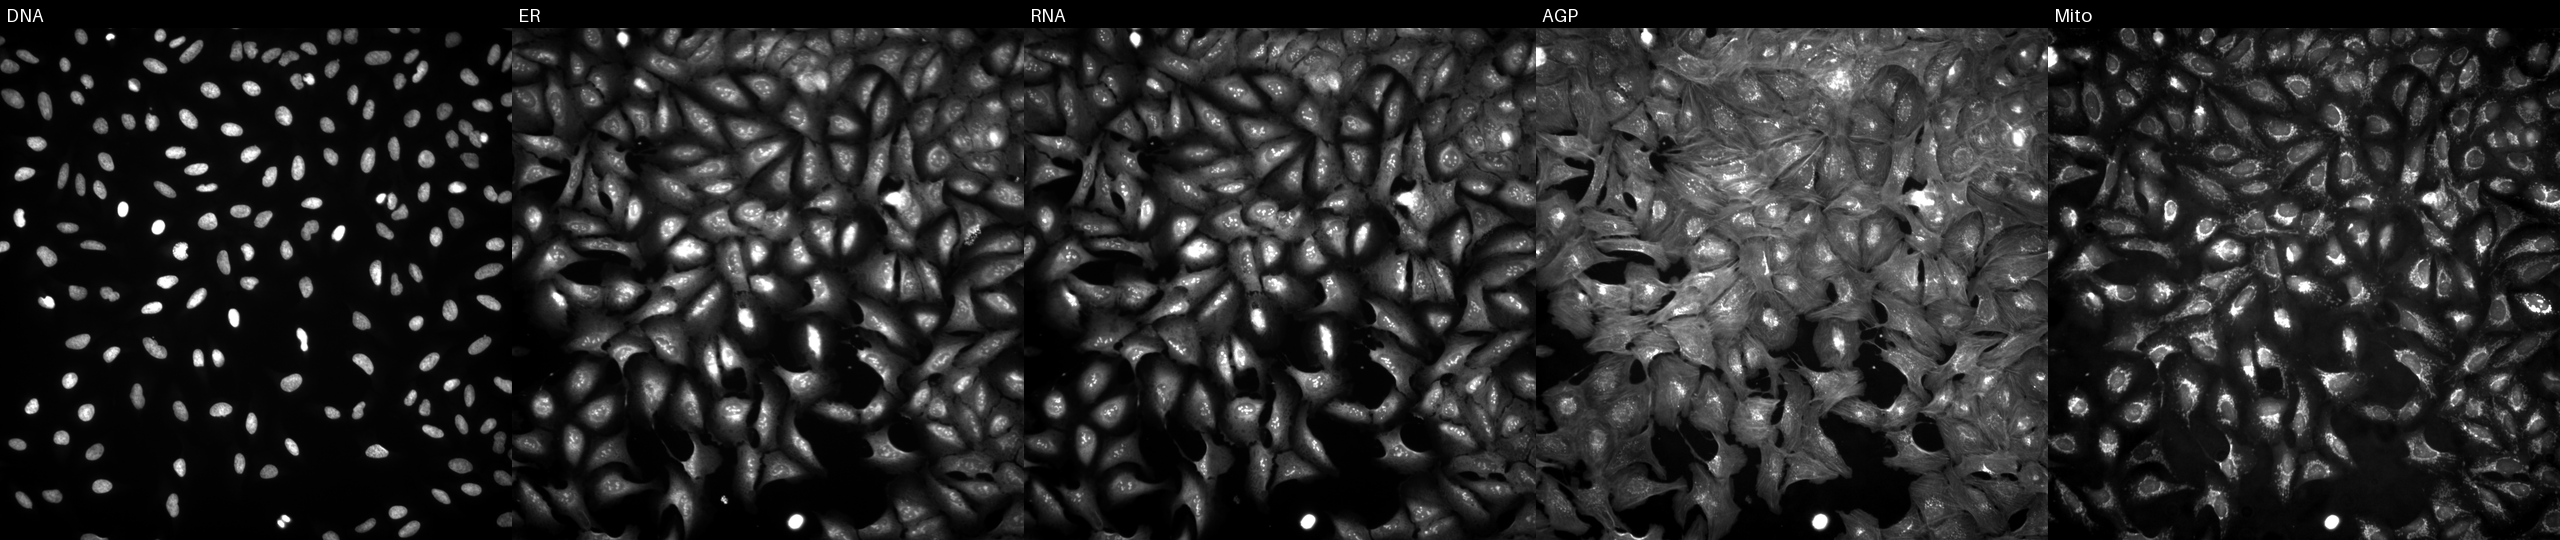
Five-channel Cell Painting image of U2OS cells overexpressing CALN1 via ORF transduction. The five panels, left to right, show DNA (nuclei); ER (endoplasmic reticulum); RNA (nucleoli and cytoplasmic RNA); AGP (actin cytoskeleton, Golgi, and plasma membrane); Mito (mitochondria). Source 4, plate BR00124784, well E24.